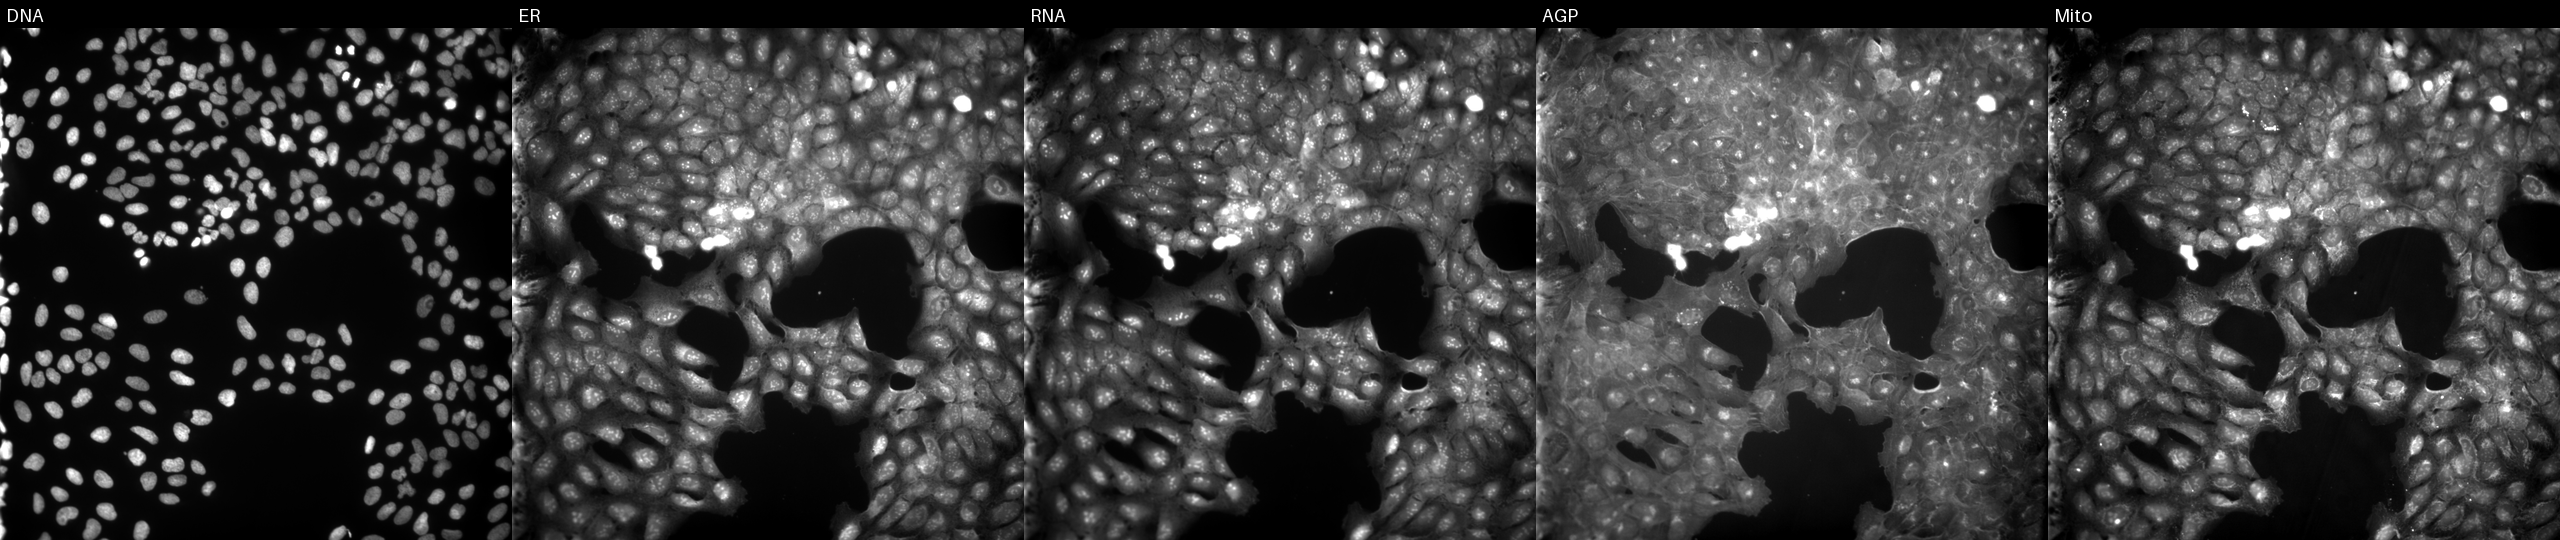
This image strip shows the five Cell Painting channels for a single field of U2OS cells treated with a small-molecule compound (InChIKey NKDSKGSFJSDIIZ-UHFFFAOYSA-N) [SMILES: C=CCNC(O)c1cc(O)n(-c2ccc(C)cc2)c1]. Panels show, left to right, Hoechst 33342, concanavalin A, SYTO 14, phalloidin and WGA, MitoTracker. Source 9, plate GR00003381, well W08.